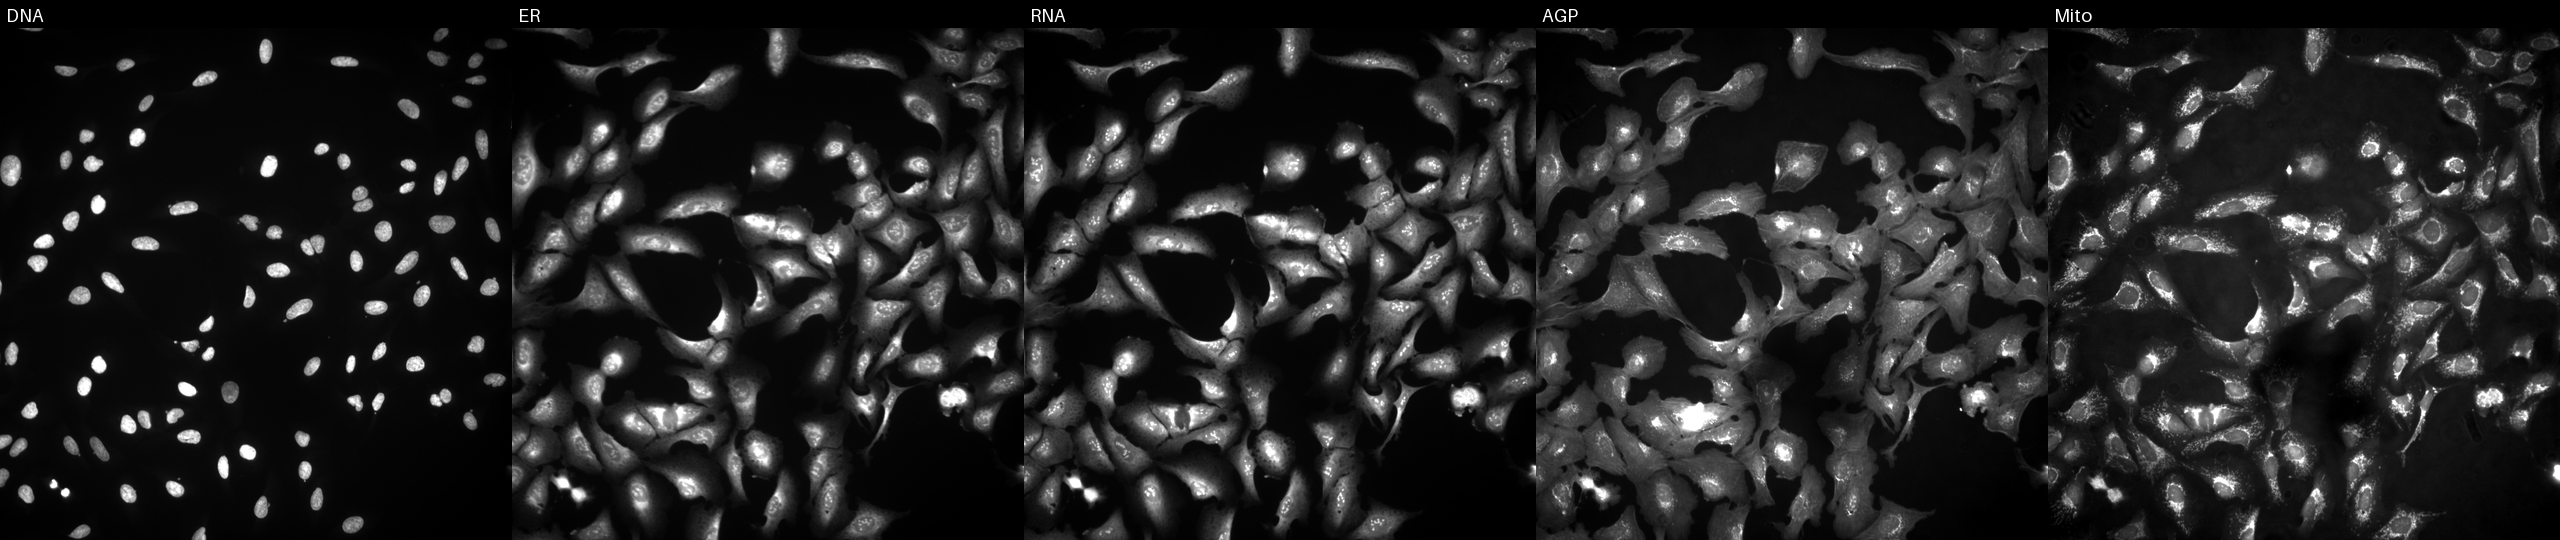
High-content fluorescence microscopy (Cell Painting). Cell line: U2OS. Perturbation: overexpressing CCDC81 via ORF transduction (JUMP id JCP2022_908215). The five panels, left to right, show DNA (nuclei); ER (endoplasmic reticulum); RNA (nucleoli and cytoplasmic RNA); AGP (actin cytoskeleton, Golgi, and plasma membrane); Mito (mitochondria).